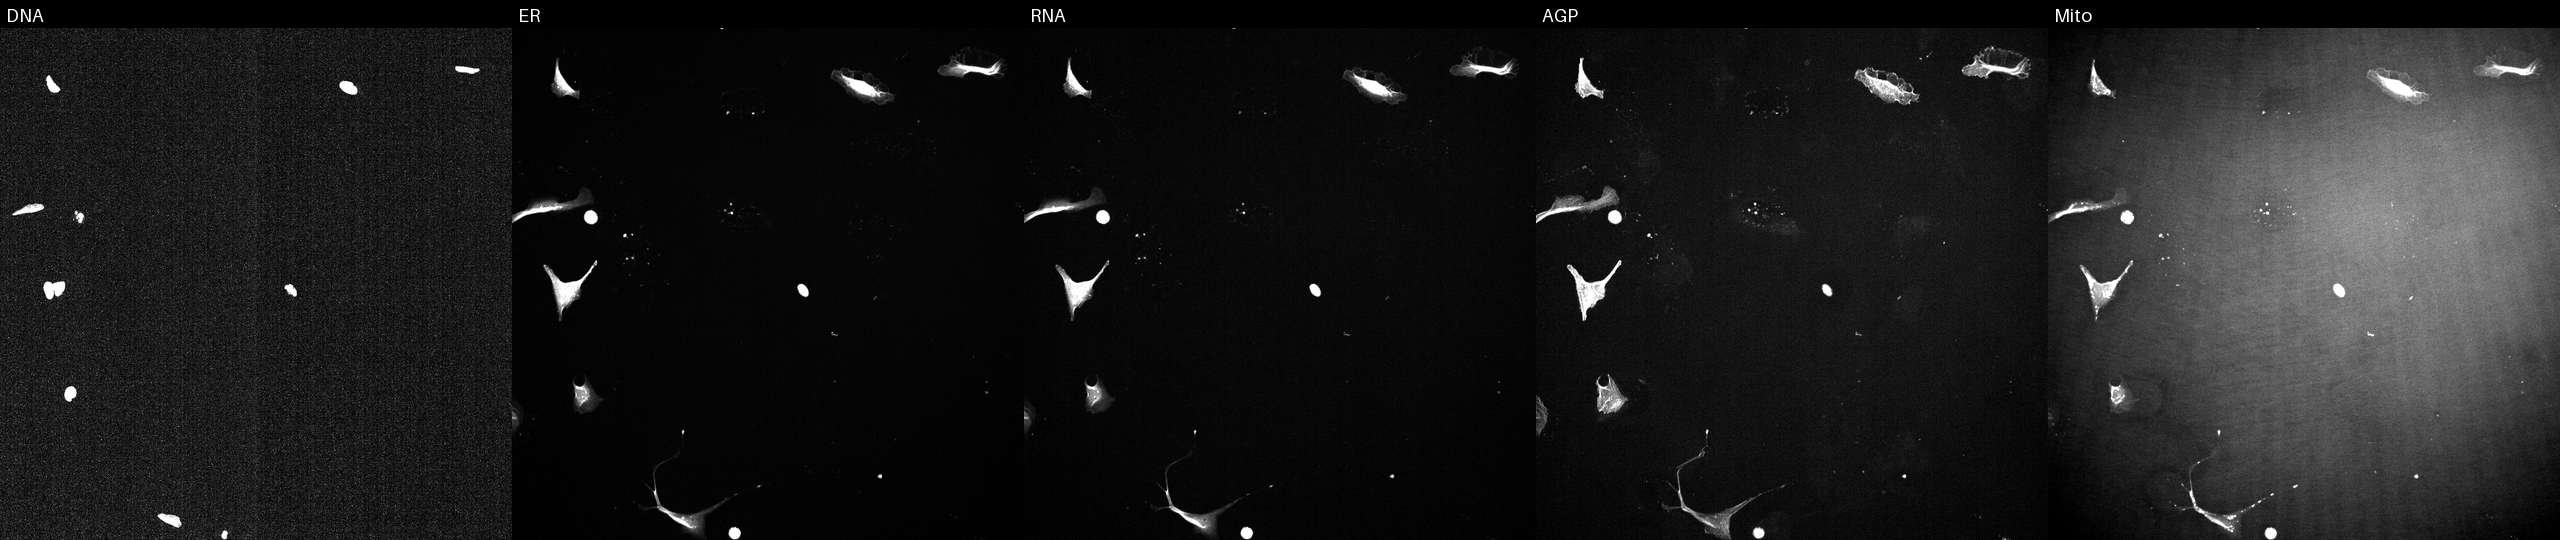
JUMP Cell Painting — TARGET2 plate. U2OS cells perturbed with a small-molecule compound (InChIKey HYFHYPWGAURHIV-UHFFFAOYSA-N). Panels show, left to right, DNA (nuclei); ER (endoplasmic reticulum); RNA (nucleoli and cytoplasmic RNA); AGP (actin cytoskeleton, Golgi, and plasma membrane); Mito (mitochondria).